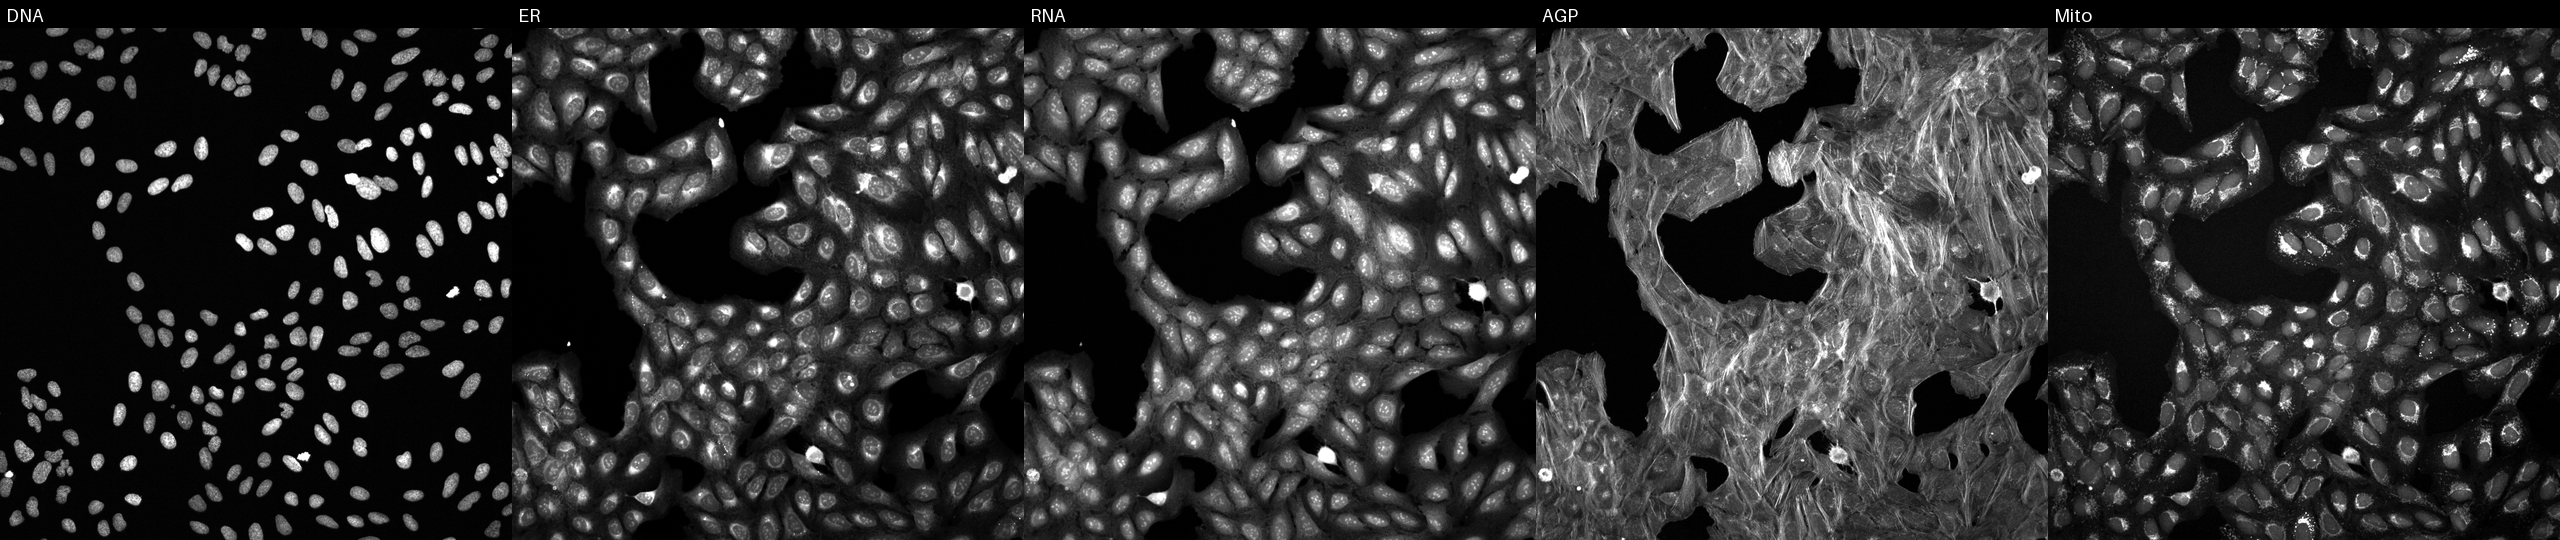
This image strip shows the five Cell Painting channels for a single field of U2OS cells treated with DMSO vehicle only (negative control). Channels (left→right): DNA (nuclei); ER (endoplasmic reticulum); RNA (nucleoli and cytoplasmic RNA); AGP (actin cytoskeleton, Golgi, and plasma membrane); Mito (mitochondria).